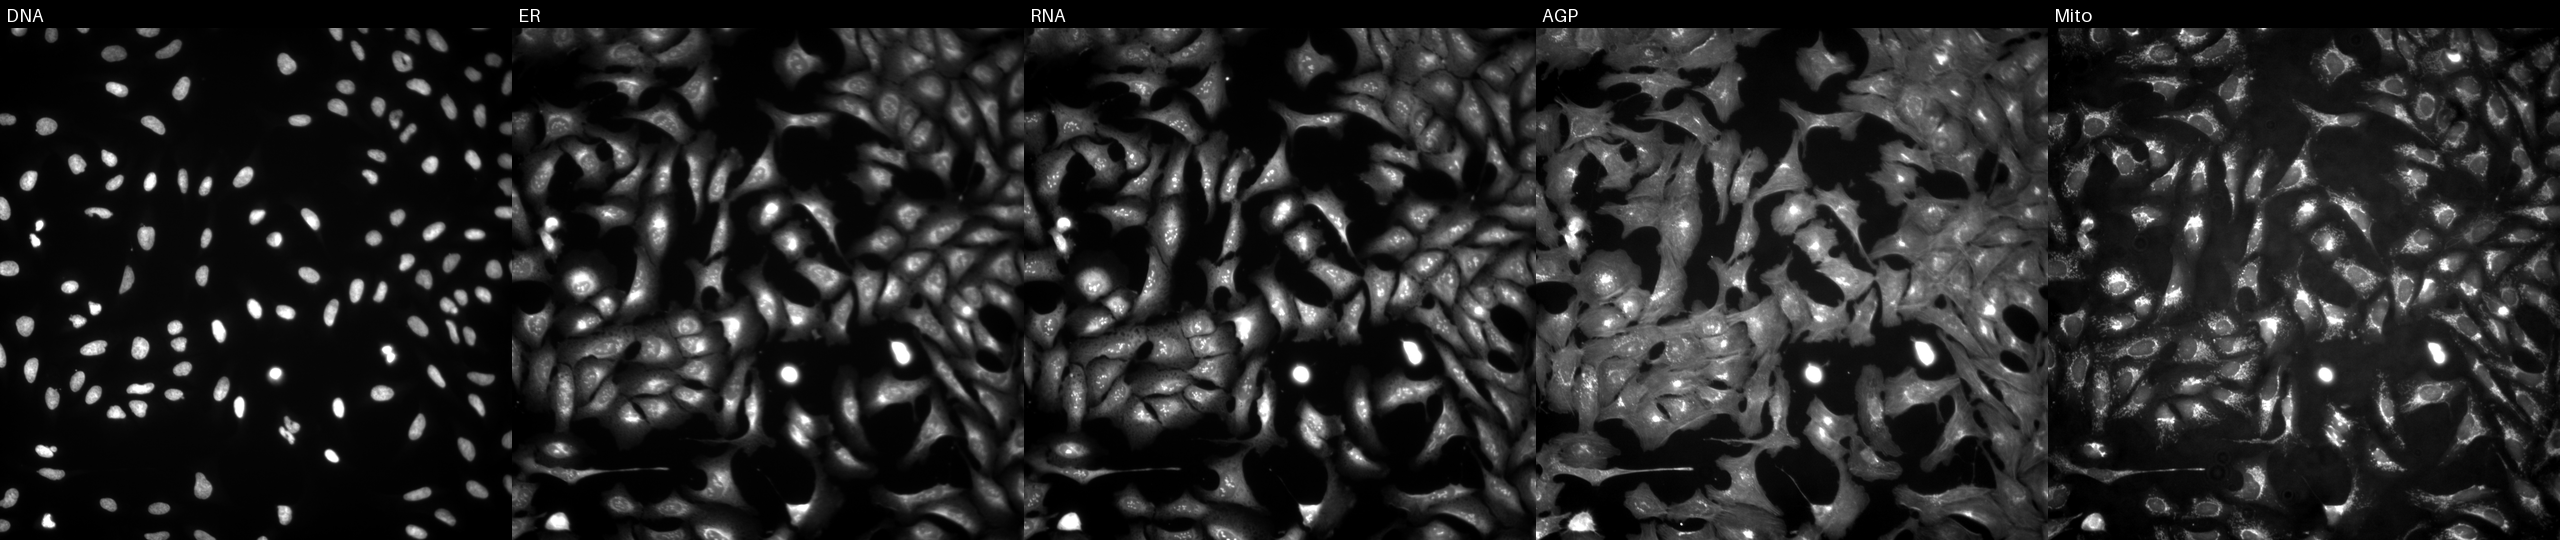
U2OS cells, Cell Painting assay, expressing LUCIFERASE (ORF negative control) (JUMP id JCP2022_915130). Panels show, left to right, Hoechst 33342, concanavalin A, SYTO 14, phalloidin and WGA, MitoTracker. Each panel is percentile-stretched 16-bit fluorescence.